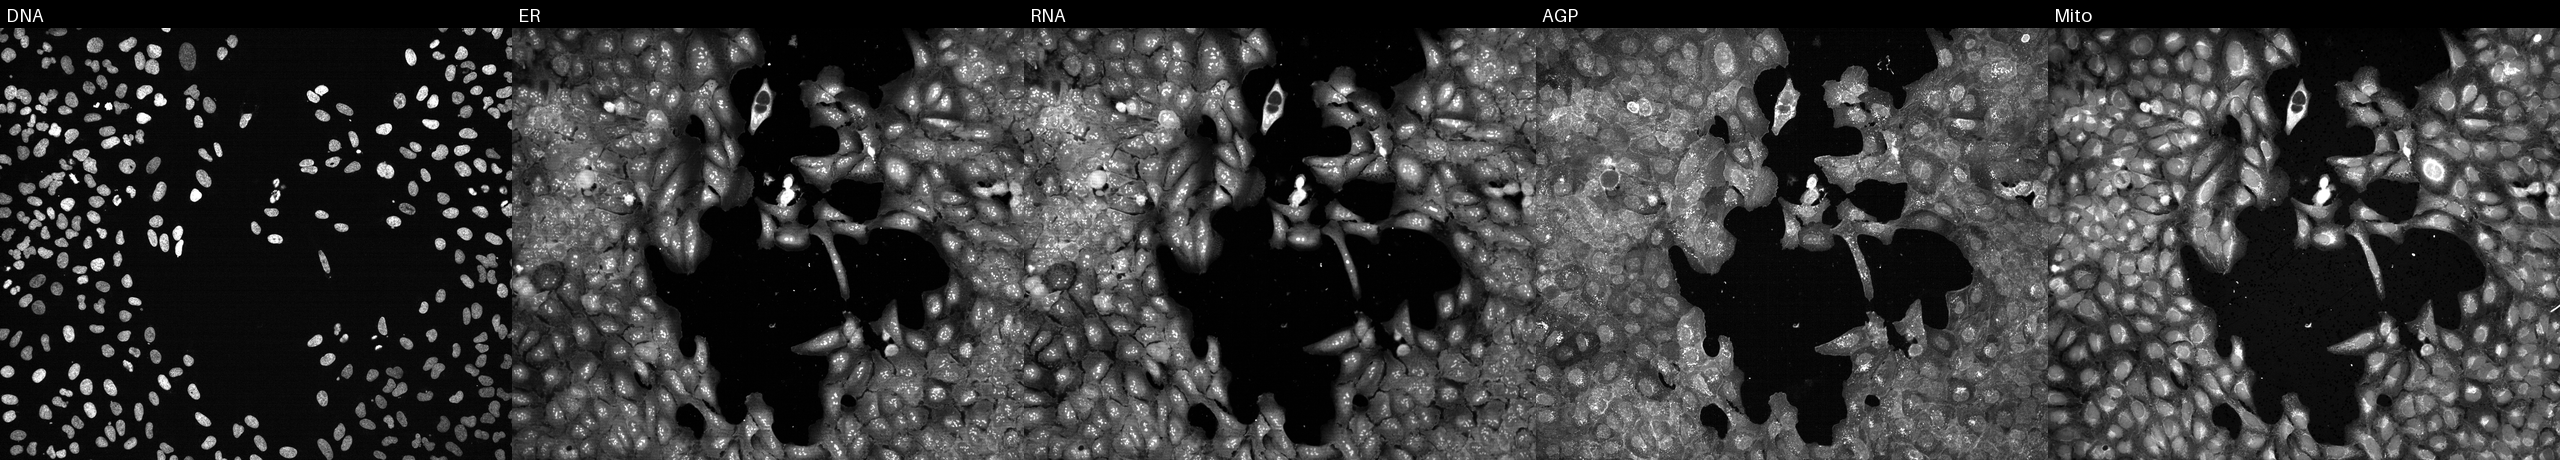
Five-channel Cell Painting image of U2OS cells following CRISPR knockout of XRN1 (JUMP id JCP2022_807722). The five panels, left to right, show DNA, ER, RNA, AGP, and Mito. Source 13, plate CP-CC9-R1-01, well E16.